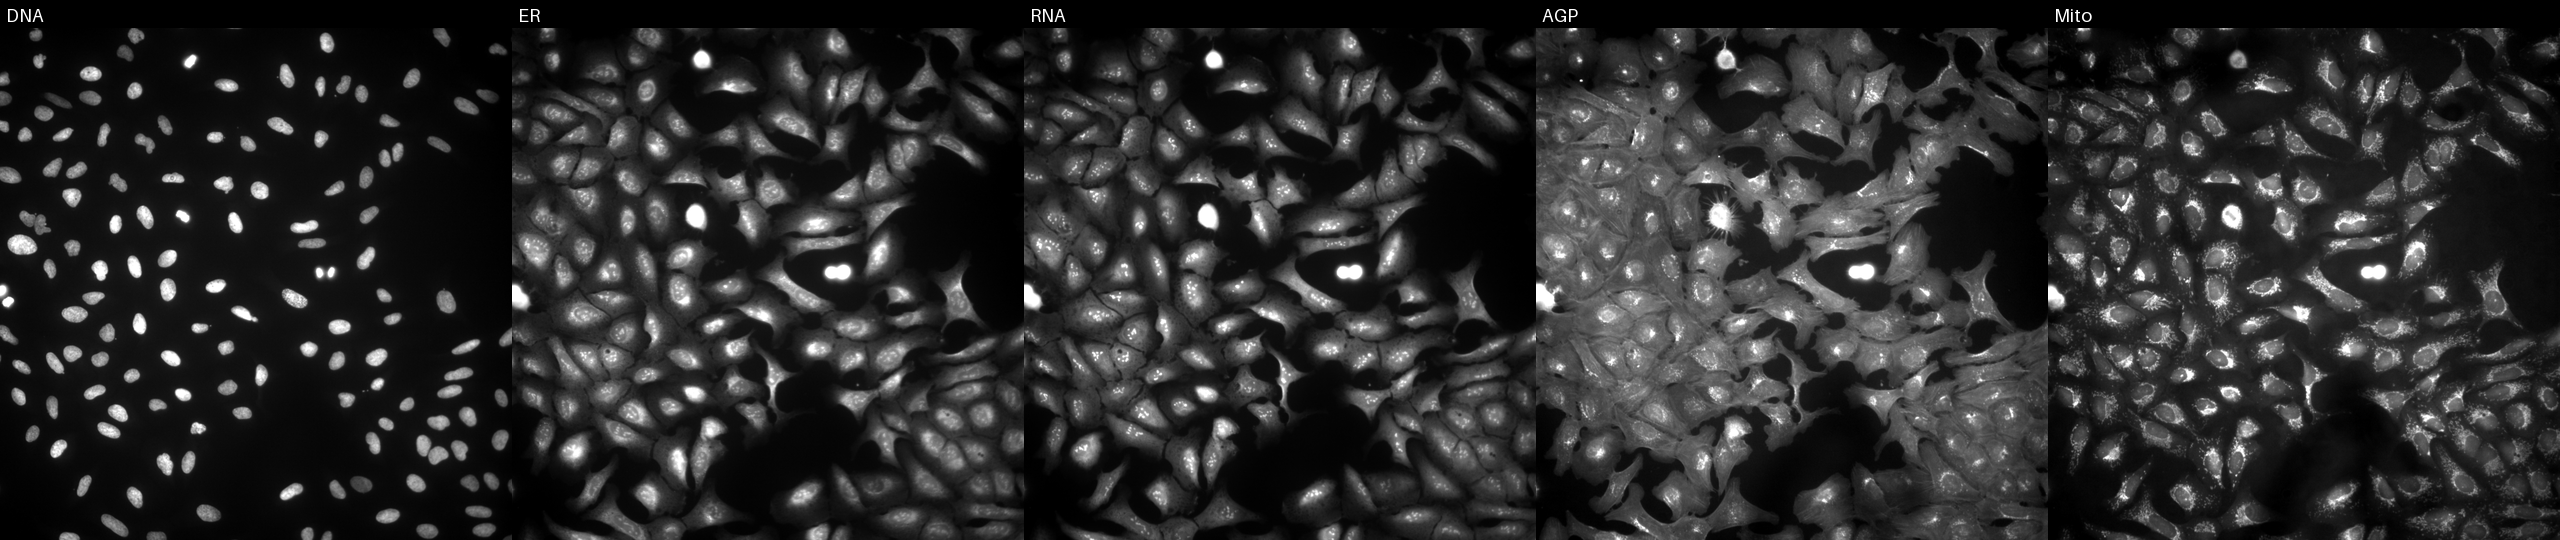
Five-channel Cell Painting image of U2OS cells expressing eGFP (ORF positive control). Panels show, left to right, DNA, ER, RNA, AGP, and Mito. Source 4, plate BR00123506, well P17.